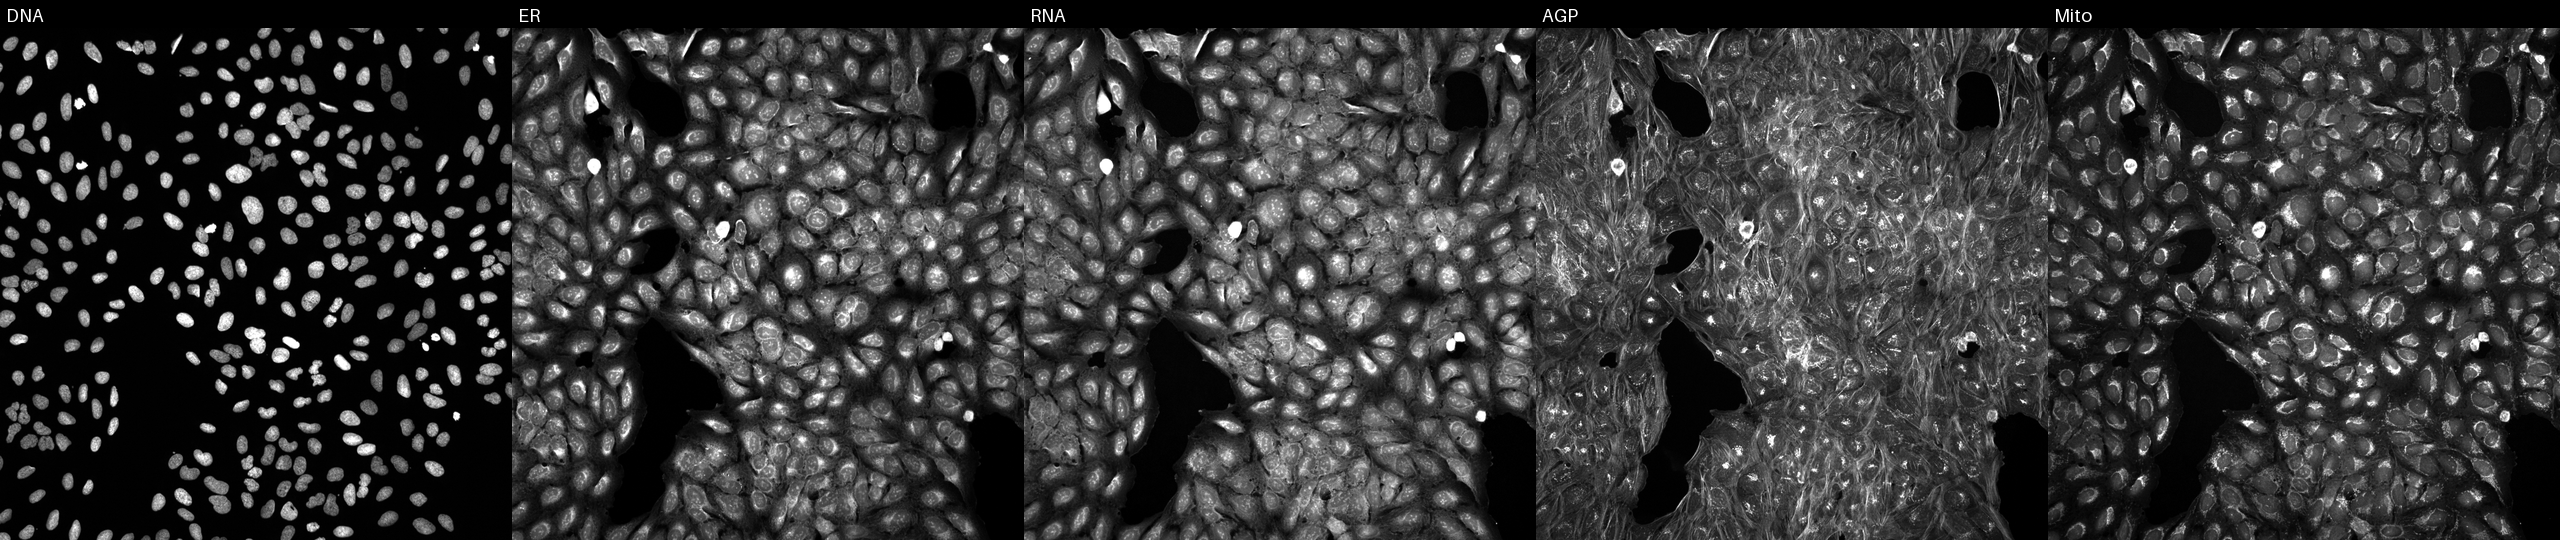
Five-channel Cell Painting image of U2OS cells exposed to a small-molecule compound [SMILES: N=c1[nH]cnc2c1c(-c1cccc(OCc3ccccc3)c1)cn2C1CC(CN2CCCC2)C1]. Panels show, left to right, Hoechst 33342, concanavalin A, SYTO 14, phalloidin and WGA, MitoTracker. Source 5, plate ACPJUM012, well H14.